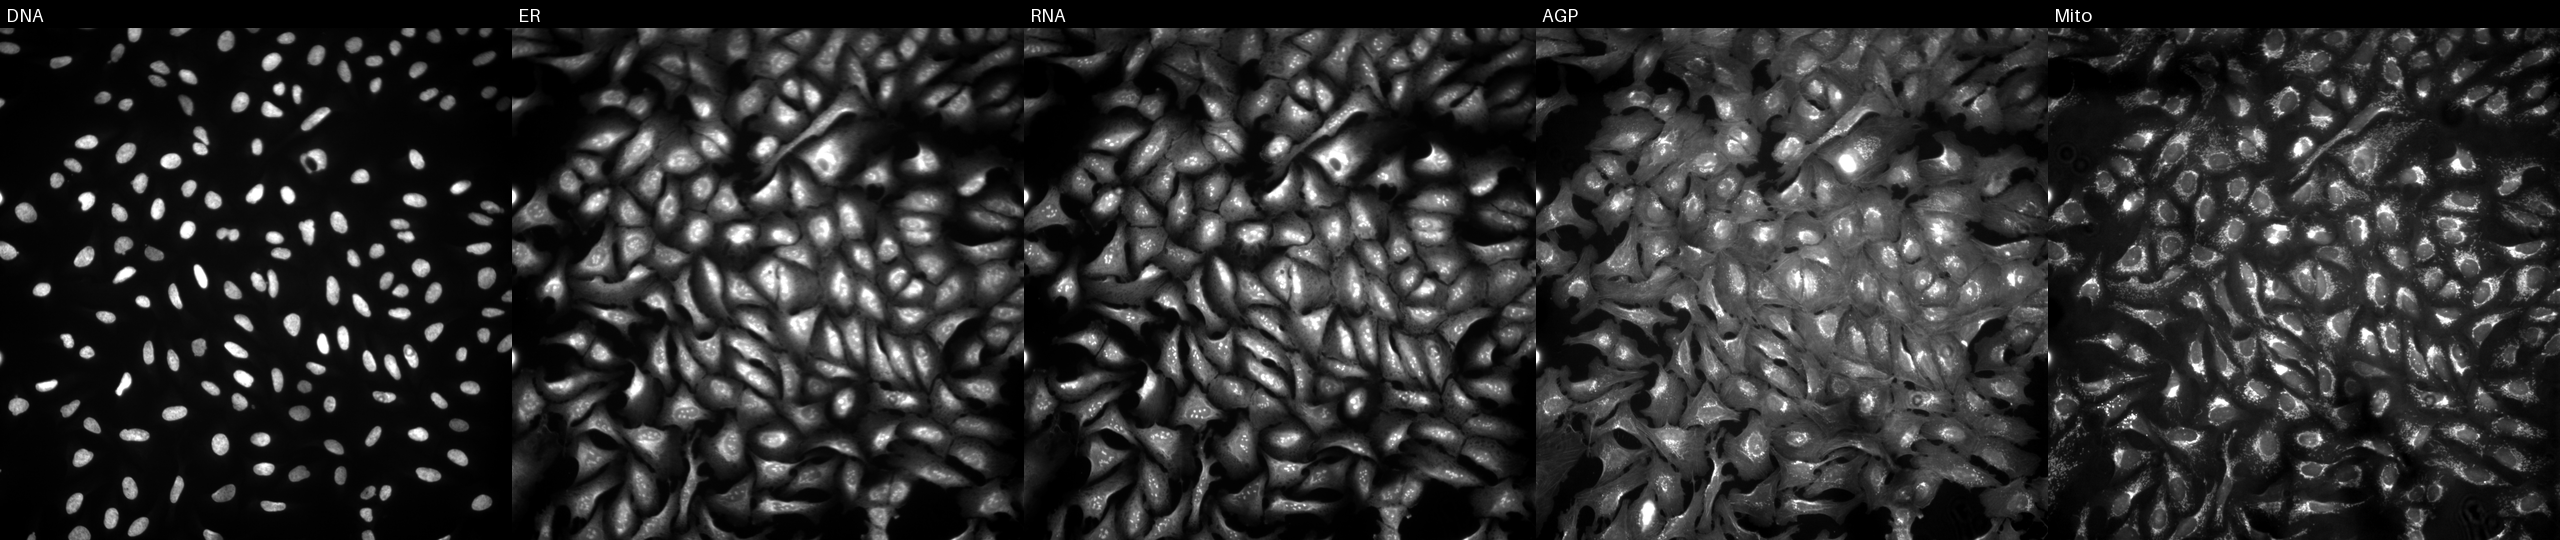
High-content fluorescence microscopy (Cell Painting). Cell line: U2OS. Perturbation: with GNB1 overexpressed (ORF) (JUMP id JCP2022_900616). The five panels, left to right, show DNA, ER, RNA, AGP, and Mito.